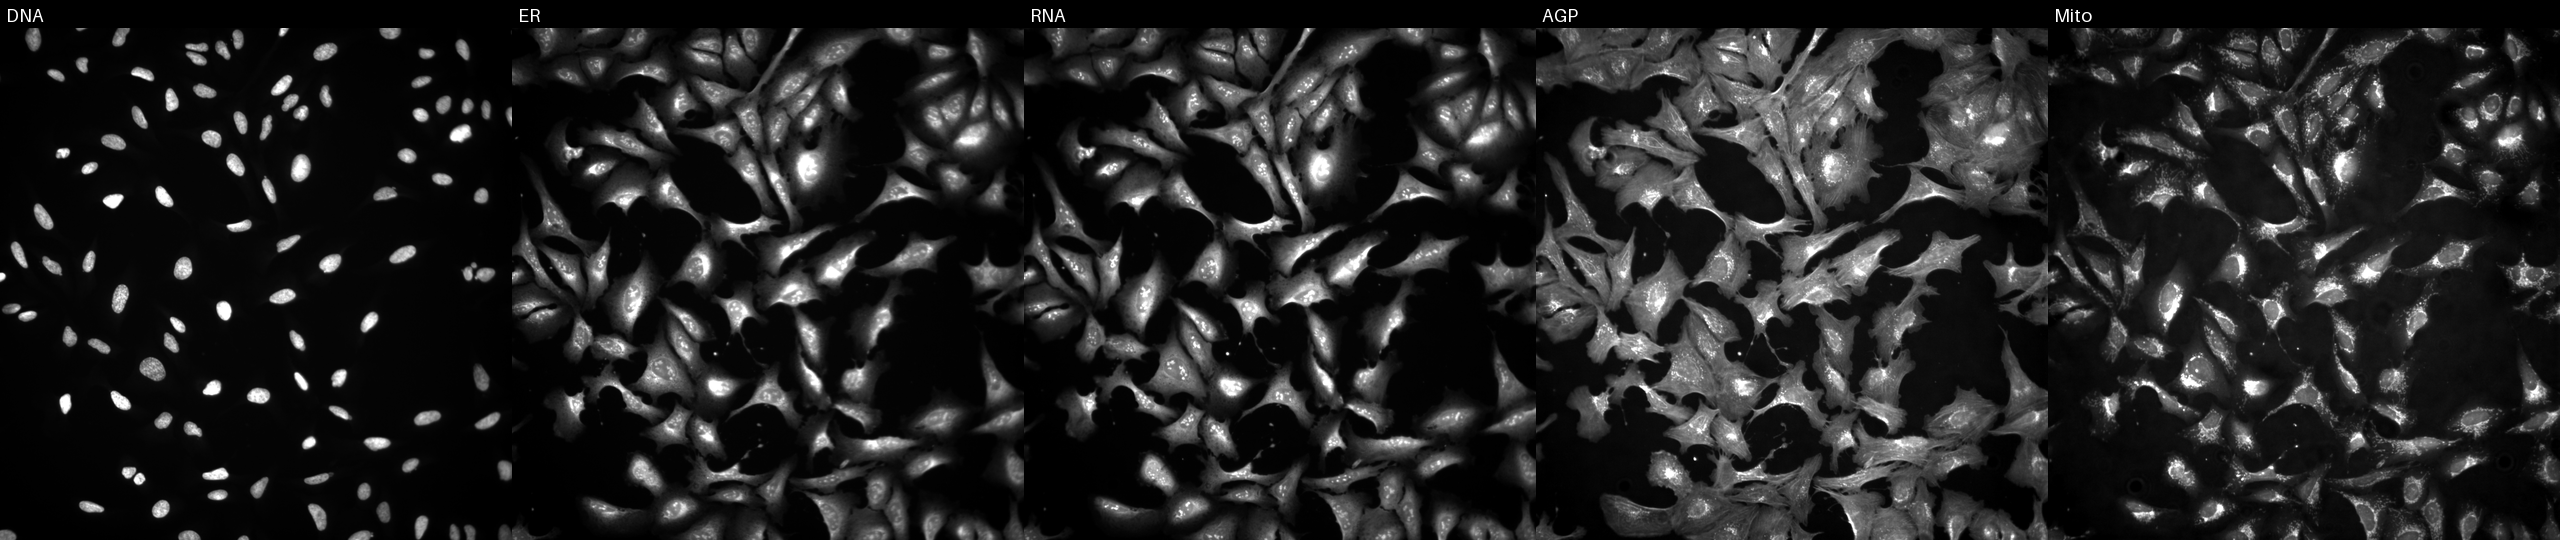
High-content fluorescence microscopy (Cell Painting). Cell line: U2OS. Perturbation: overexpressing TTK via ORF transduction (JUMP id JCP2022_913890). From left to right: DNA (nuclei); ER (endoplasmic reticulum); RNA (nucleoli and cytoplasmic RNA); AGP (actin cytoskeleton, Golgi, and plasma membrane); Mito (mitochondria).